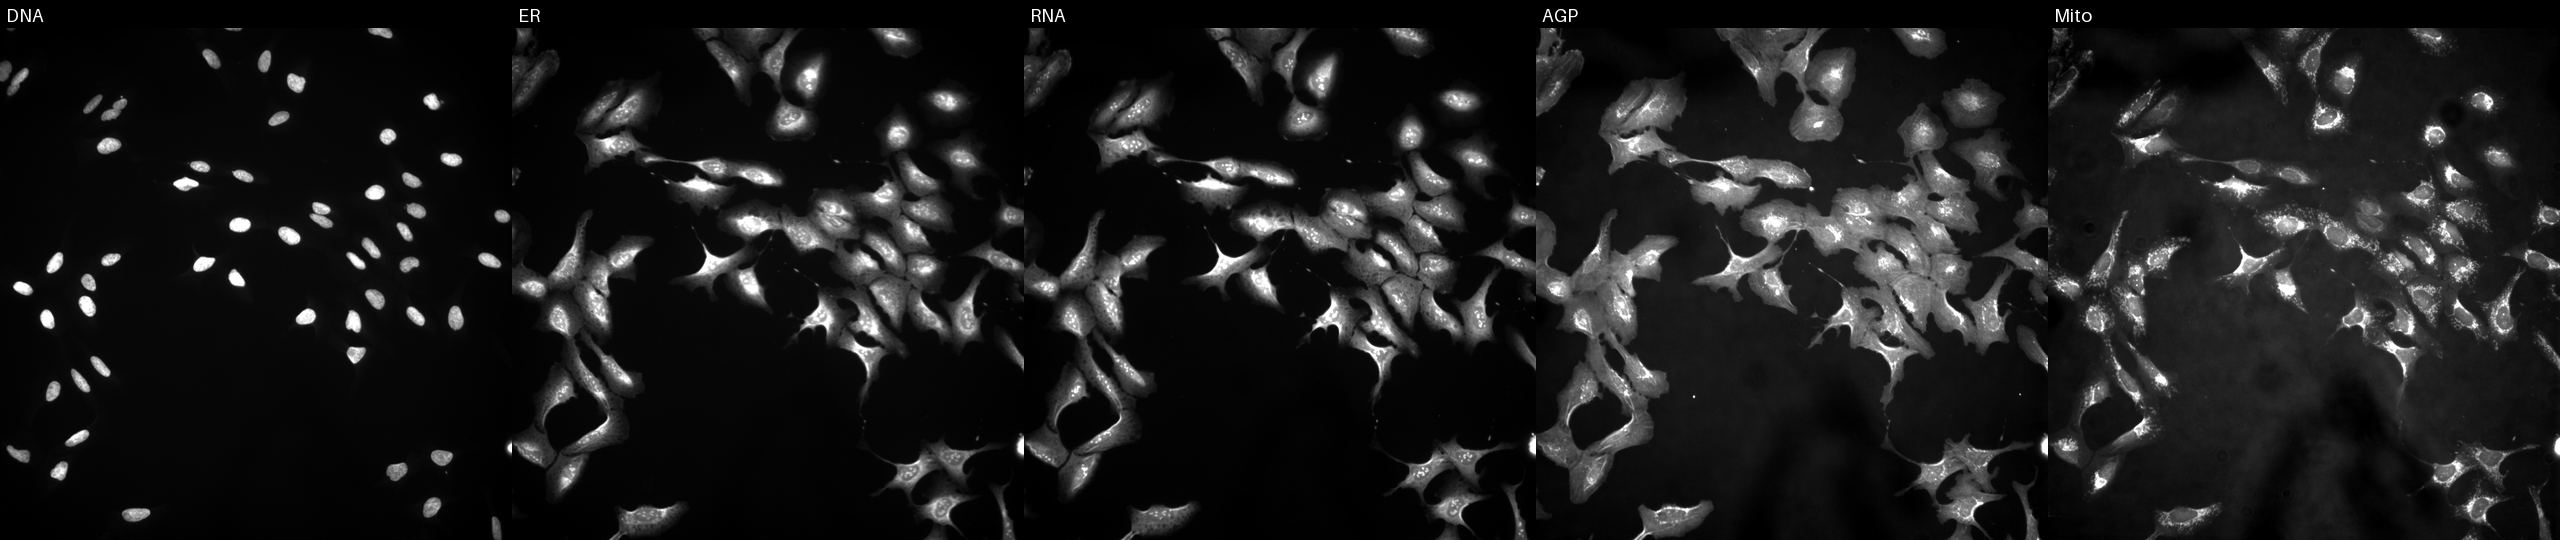
U2OS cells, Cell Painting assay, with FBXL13 overexpressed (ORF). The five panels, left to right, show DNA, ER, RNA, AGP, and Mito. Each panel is percentile-stretched 16-bit fluorescence. Source 4, plate BR00121543, well I16.